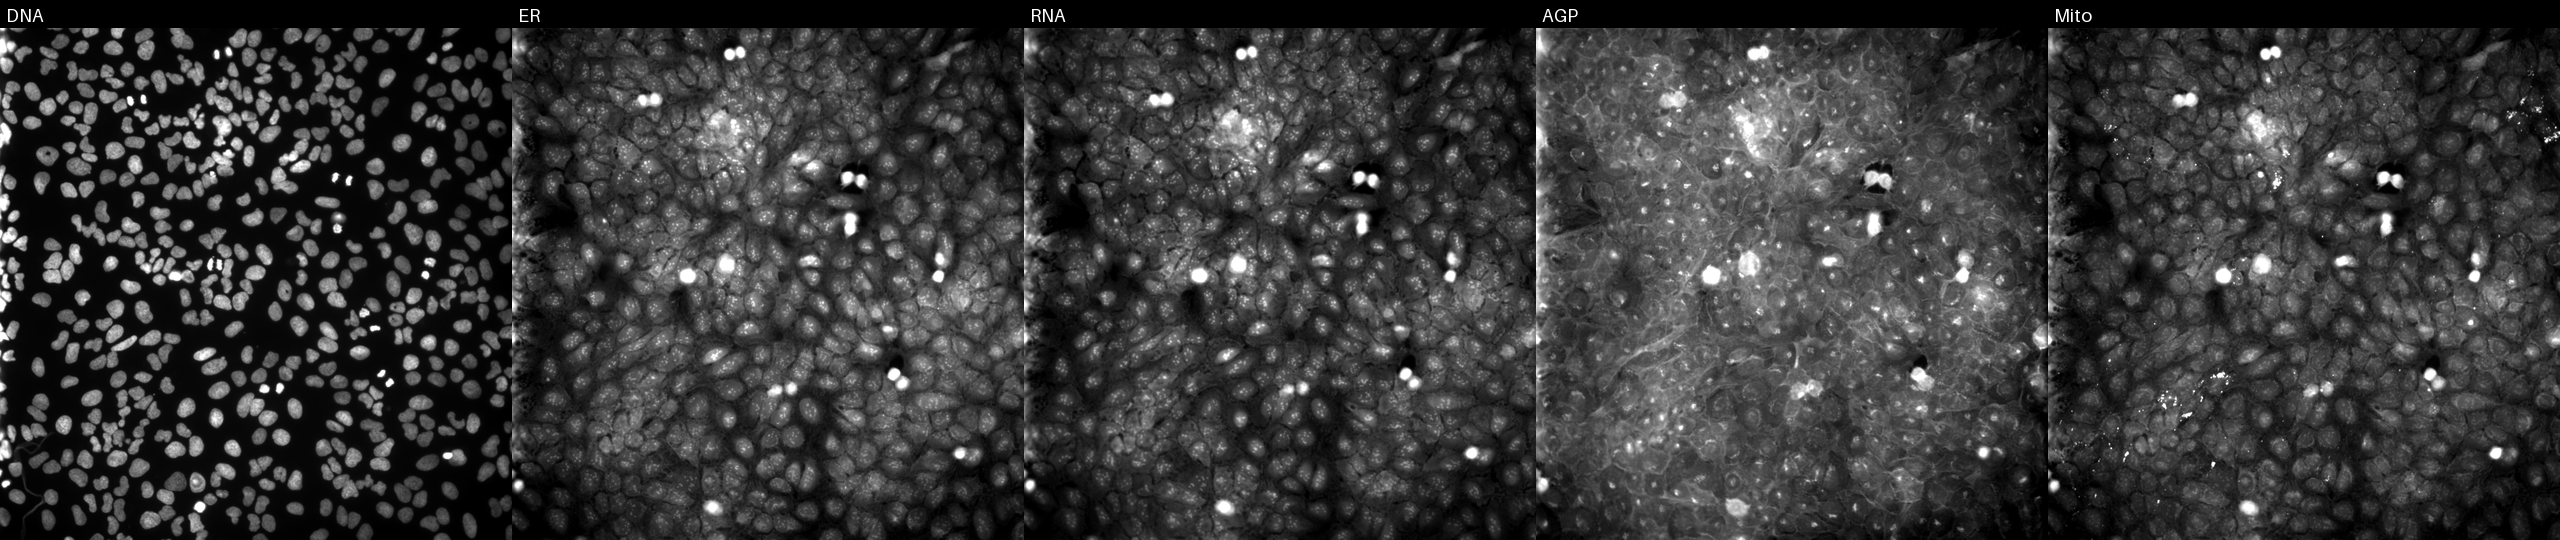
Five-channel Cell Painting image of U2OS cells exposed to a small-molecule compound [SMILES: CCOC(=O)c1ccc(NCc2ccc(N(C)C)cc2)cc1]. From left to right: DNA, ER, RNA, AGP, and Mito. Source 9, plate GR00003382, well L18.